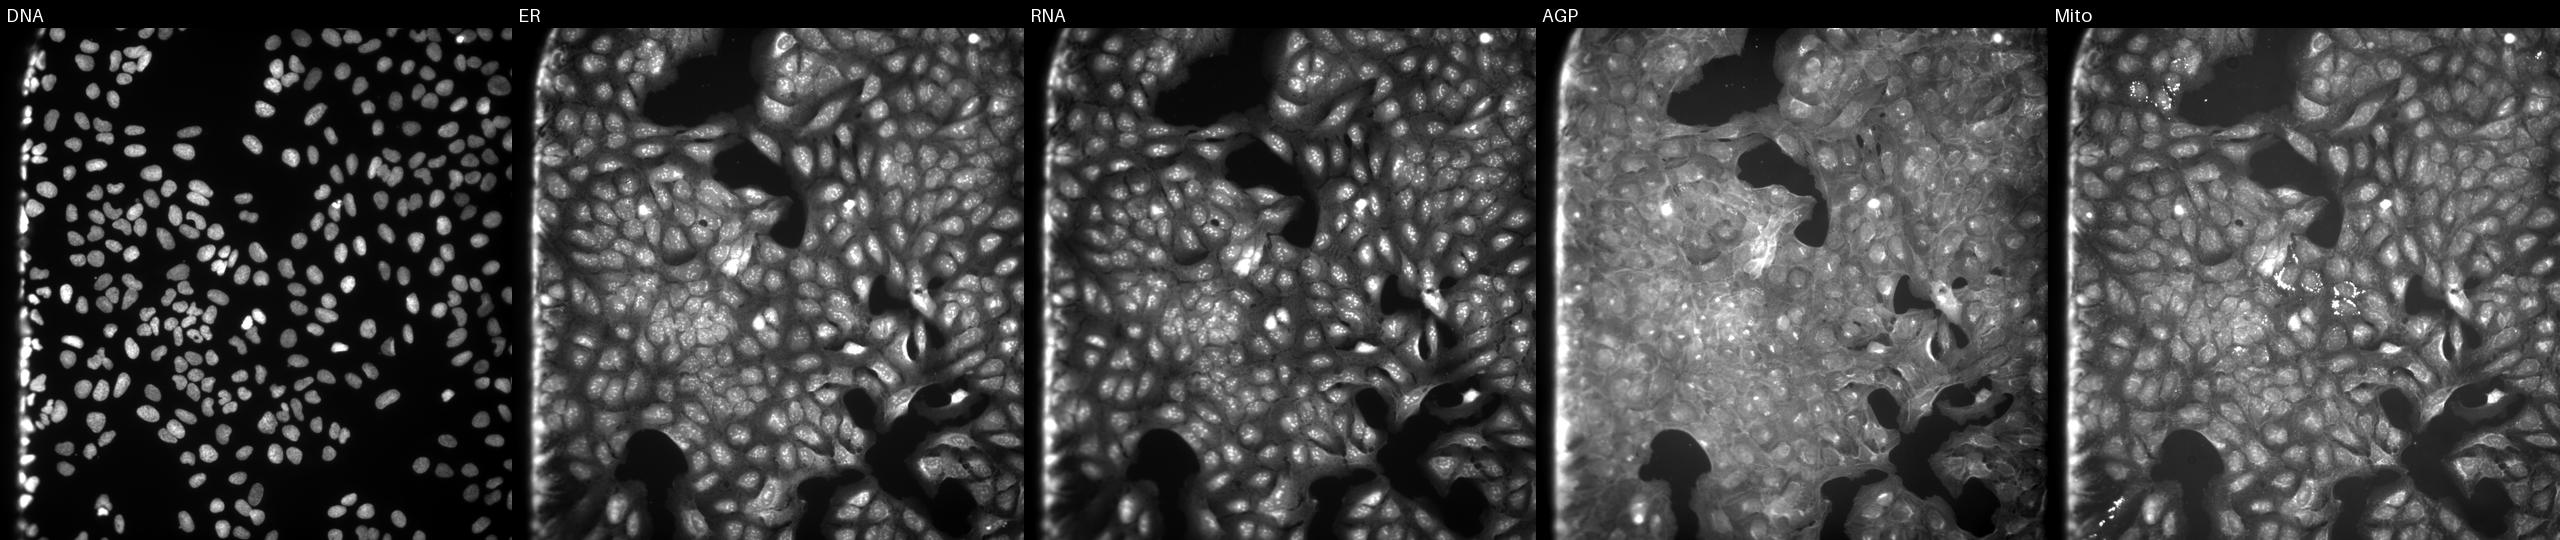
High-content fluorescence microscopy (Cell Painting). Cell line: U2OS. Perturbation: treated with quinidine (positive-control compound) (JUMP id JCP2022_050797). Channels (left→right): Hoechst 33342, concanavalin A, SYTO 14, phalloidin and WGA, MitoTracker.